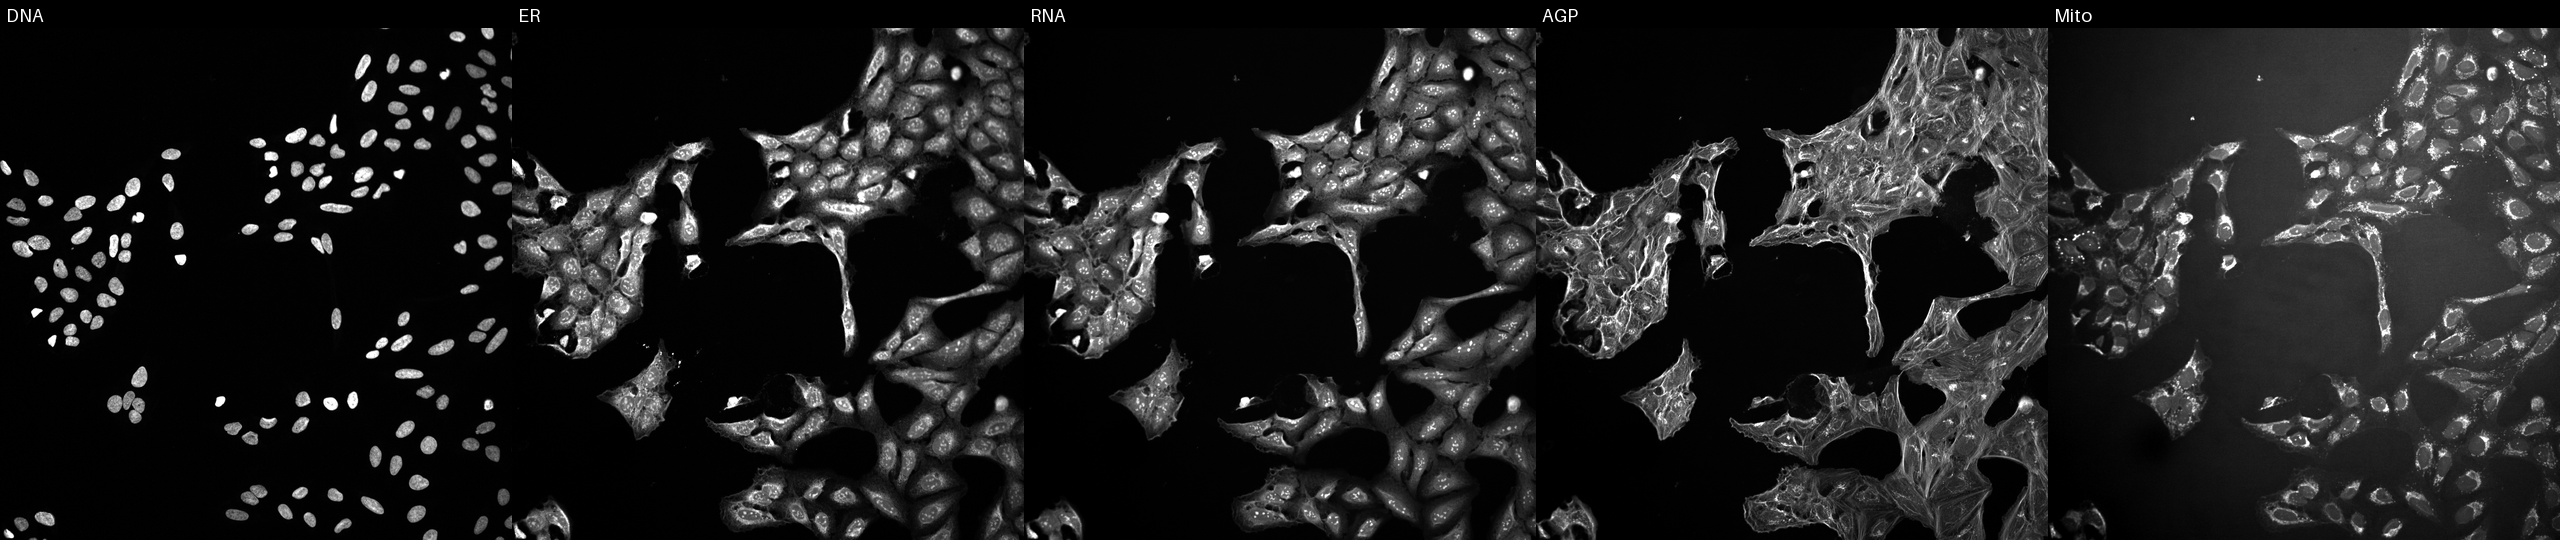
U2OS cells, Cell Painting assay, treated with a small-molecule compound [SMILES: Cc1cc(-c2nc(-c3ccc(OC(F)(F)F)cc3)no2)nn1Cc1ccnc(N2CCN(C3CC3)CC2)c1]. Channels (left→right): Hoechst 33342, concanavalin A, SYTO 14, phalloidin and WGA, MitoTracker. Each panel is percentile-stretched 16-bit fluorescence.